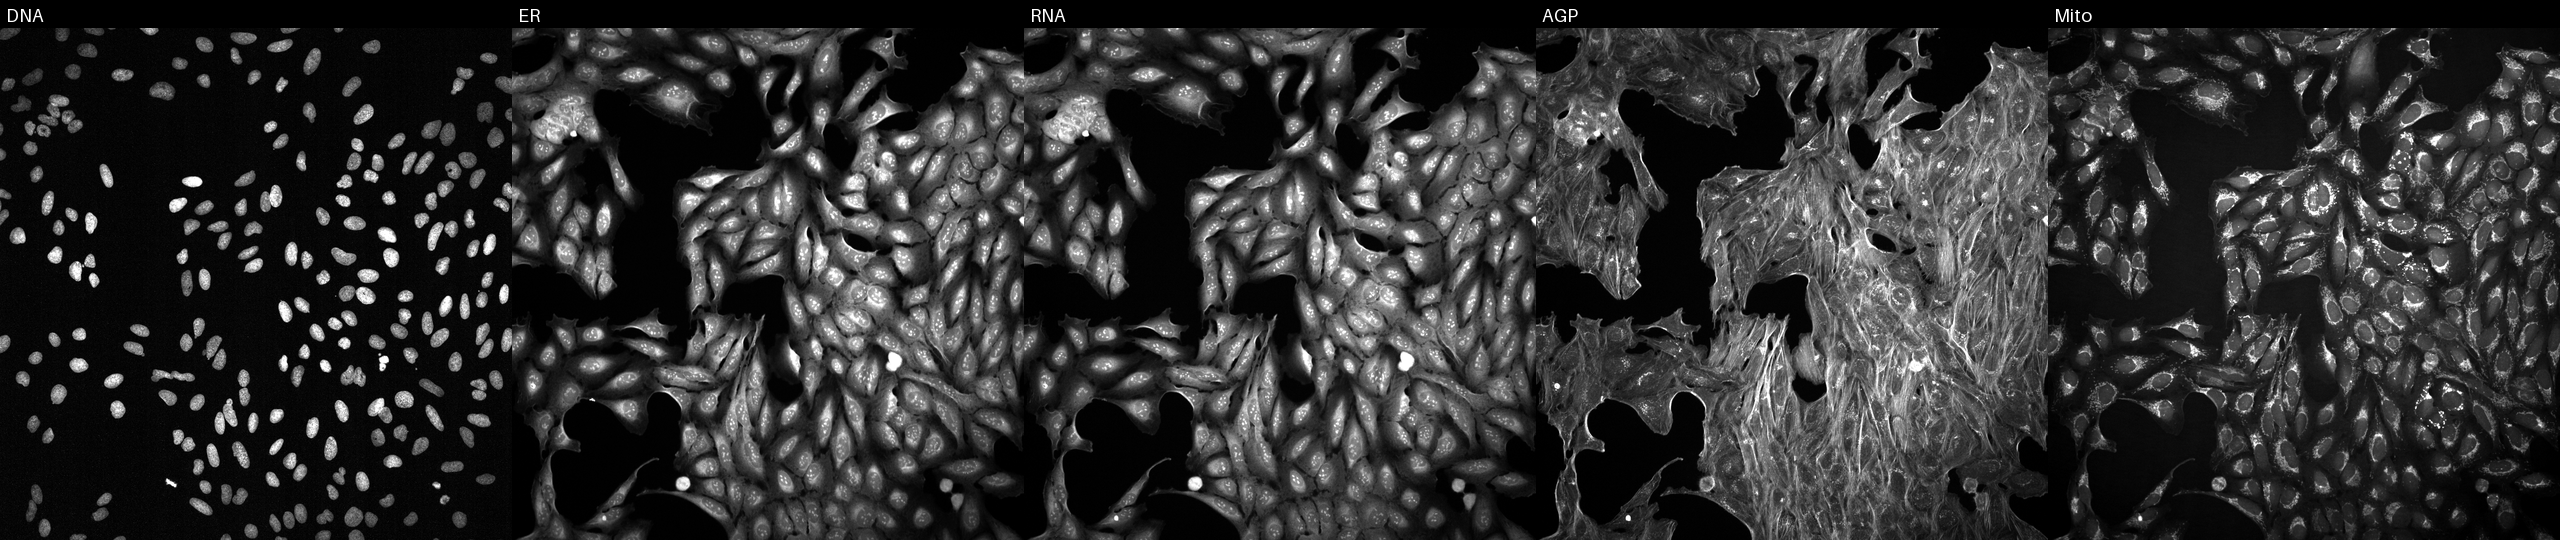
High-content fluorescence microscopy (Cell Painting). Cell line: U2OS. Perturbation: perturbed with a small-molecule compound (InChIKey RIJLVEAXPNLDTC-UHFFFAOYSA-N) (JUMP id JCP2022_078581). From left to right: DNA, ER, RNA, AGP, and Mito.